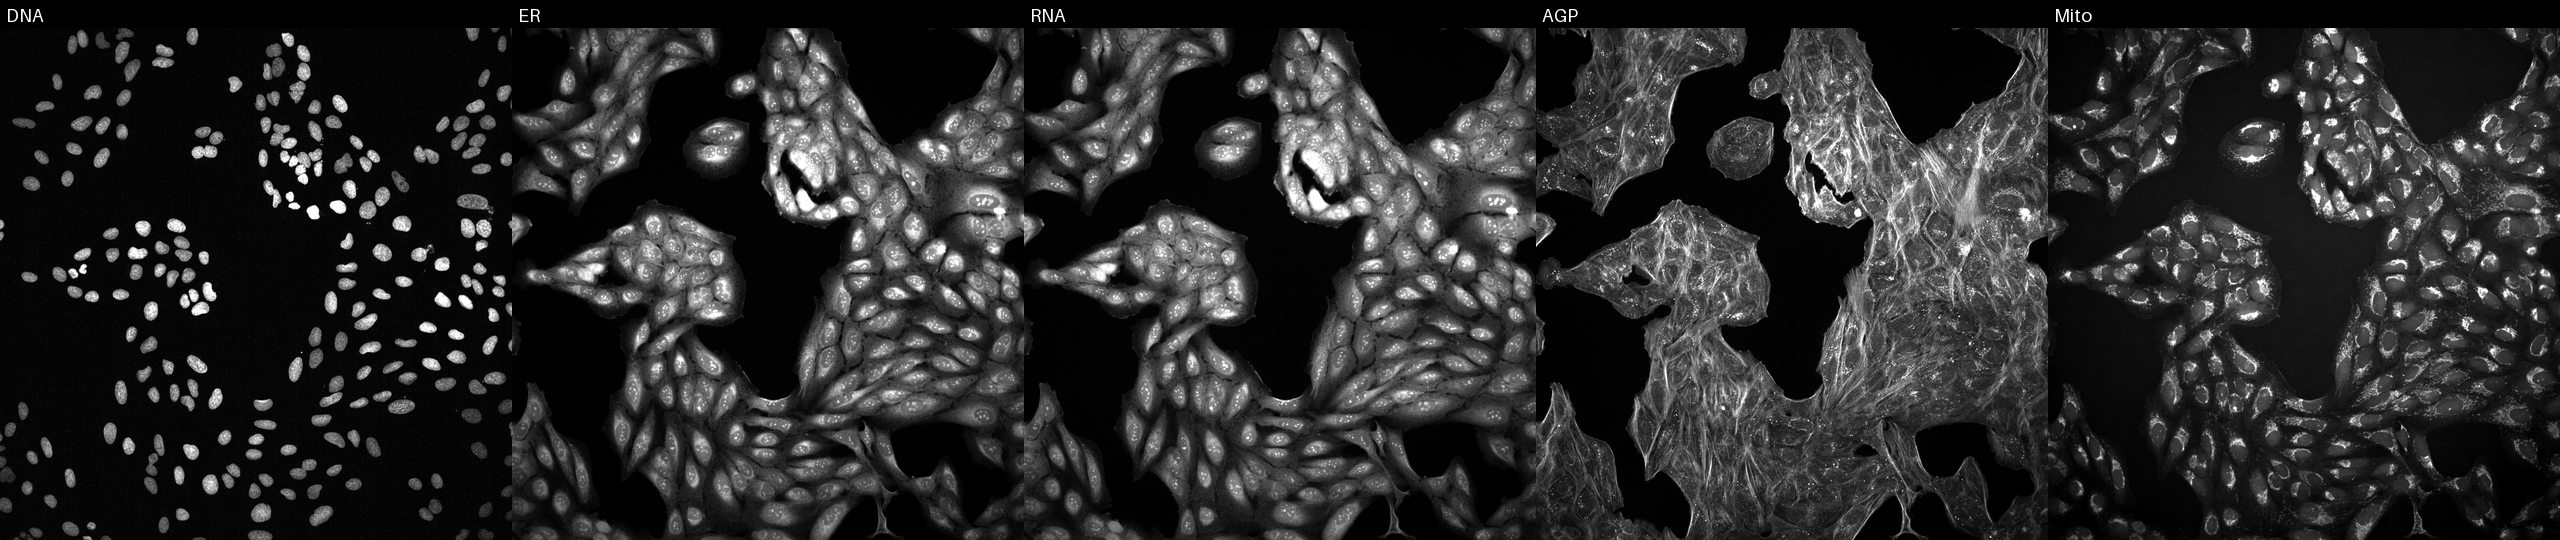
This image strip shows the five Cell Painting channels for a single field of U2OS cells treated with a small-molecule compound (InChIKey CEUORZQYGODEFX-UHFFFAOYSA-N). Channels (left→right): DNA, ER, RNA, AGP, and Mito.